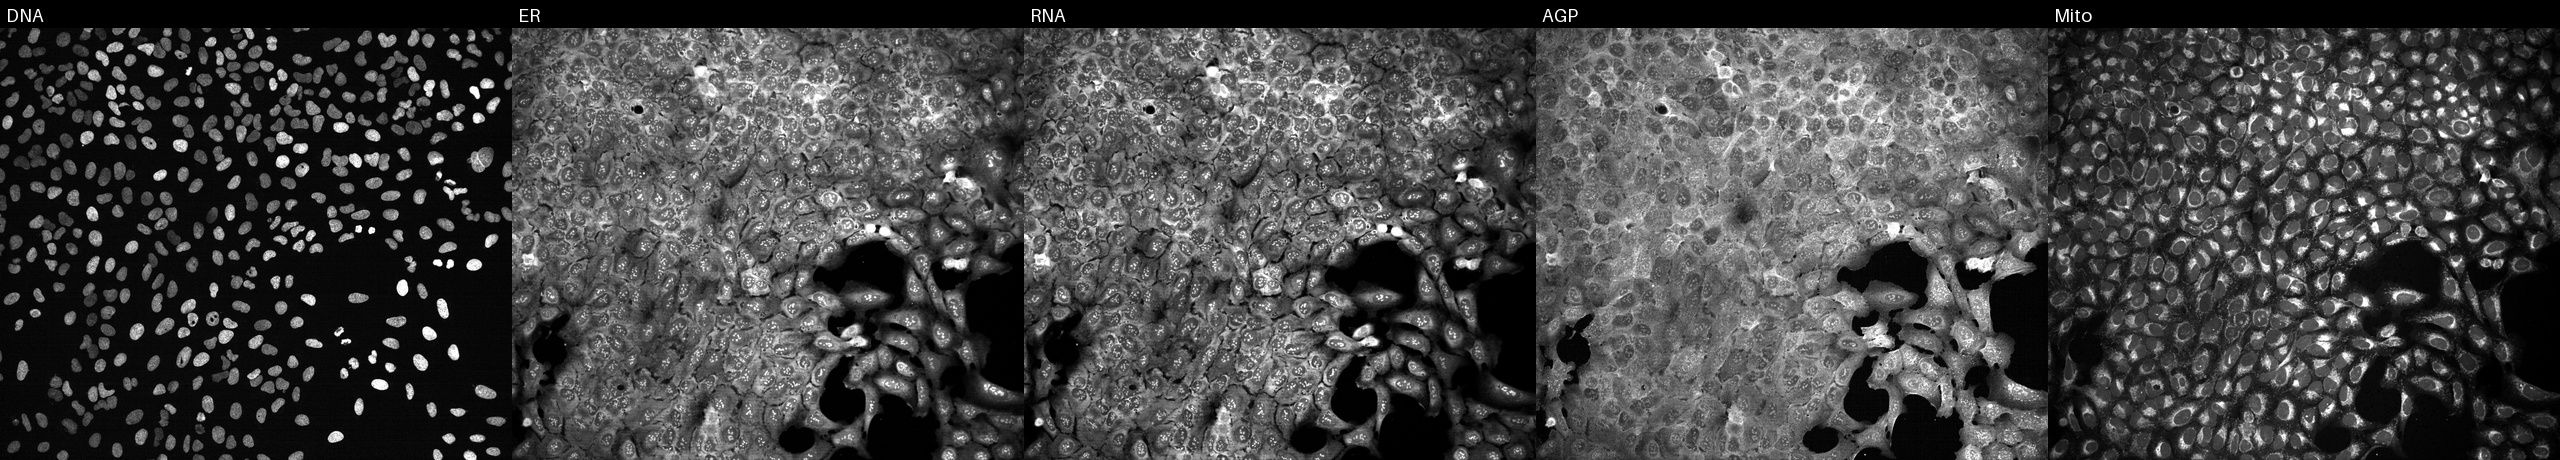
U2OS cells, Cell Painting assay, with a non-targeting CRISPR guide (negative control) (JUMP id JCP2022_800002). Panels show, left to right, Hoechst 33342, concanavalin A, SYTO 14, phalloidin and WGA, MitoTracker. Each panel is percentile-stretched 16-bit fluorescence.